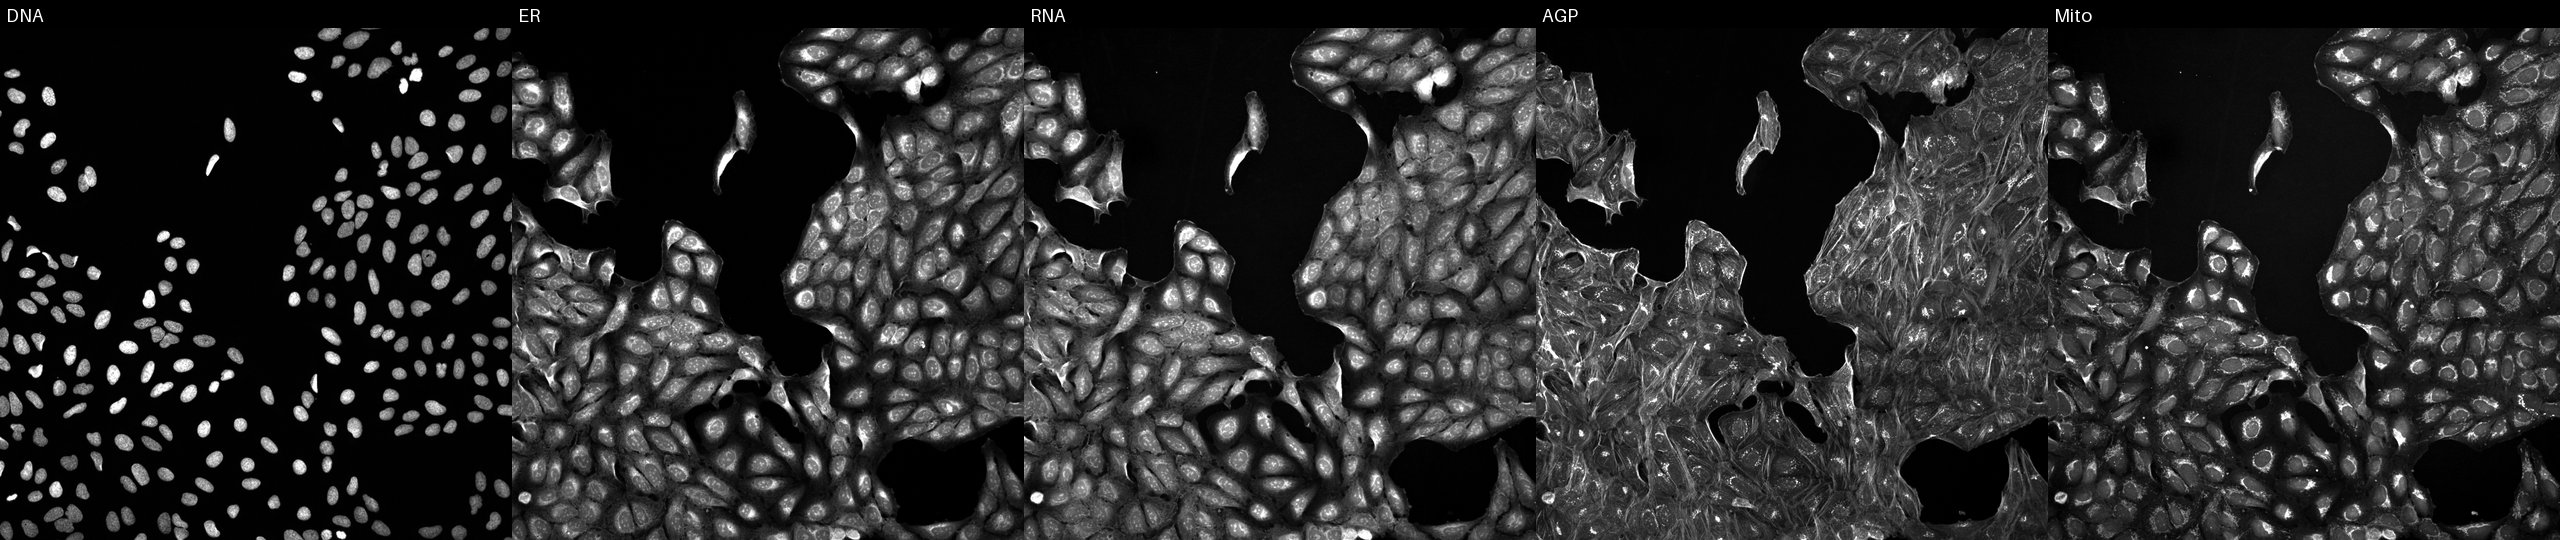
This image strip shows the five Cell Painting channels for a single field of U2OS cells perturbed with a small-molecule compound (InChIKey XEYBRNLFEZDVAW-UHFFFAOYSA-N) (JUMP id JCP2022_103217). From left to right: Hoechst 33342, concanavalin A, SYTO 14, phalloidin and WGA, MitoTracker. Source 5, plate ACPJUM051, well A14.